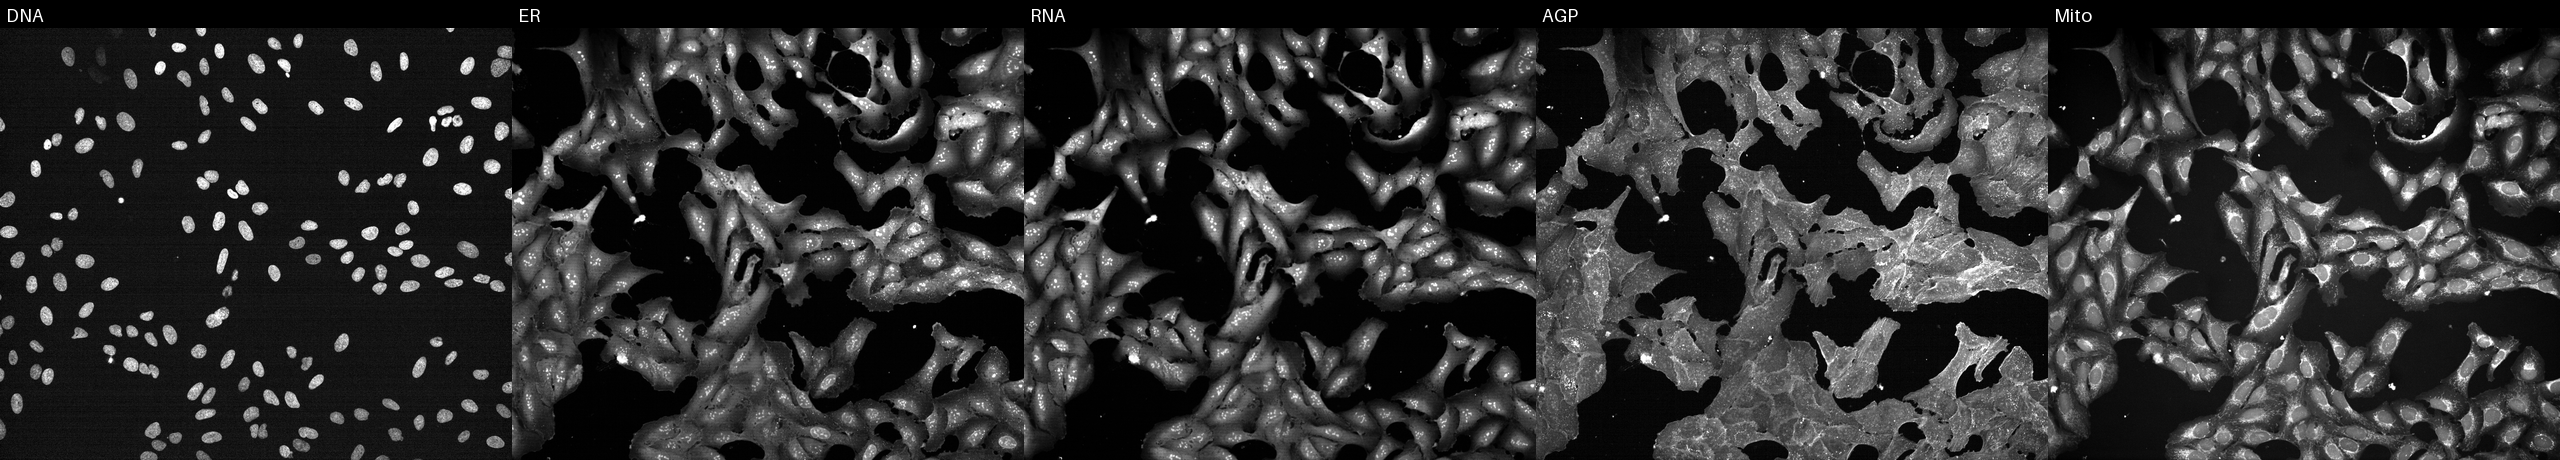
Five-channel Cell Painting image of U2OS cells perturbed with a small-molecule compound. Channels (left→right): Hoechst 33342, concanavalin A, SYTO 14, phalloidin and WGA, MitoTracker.